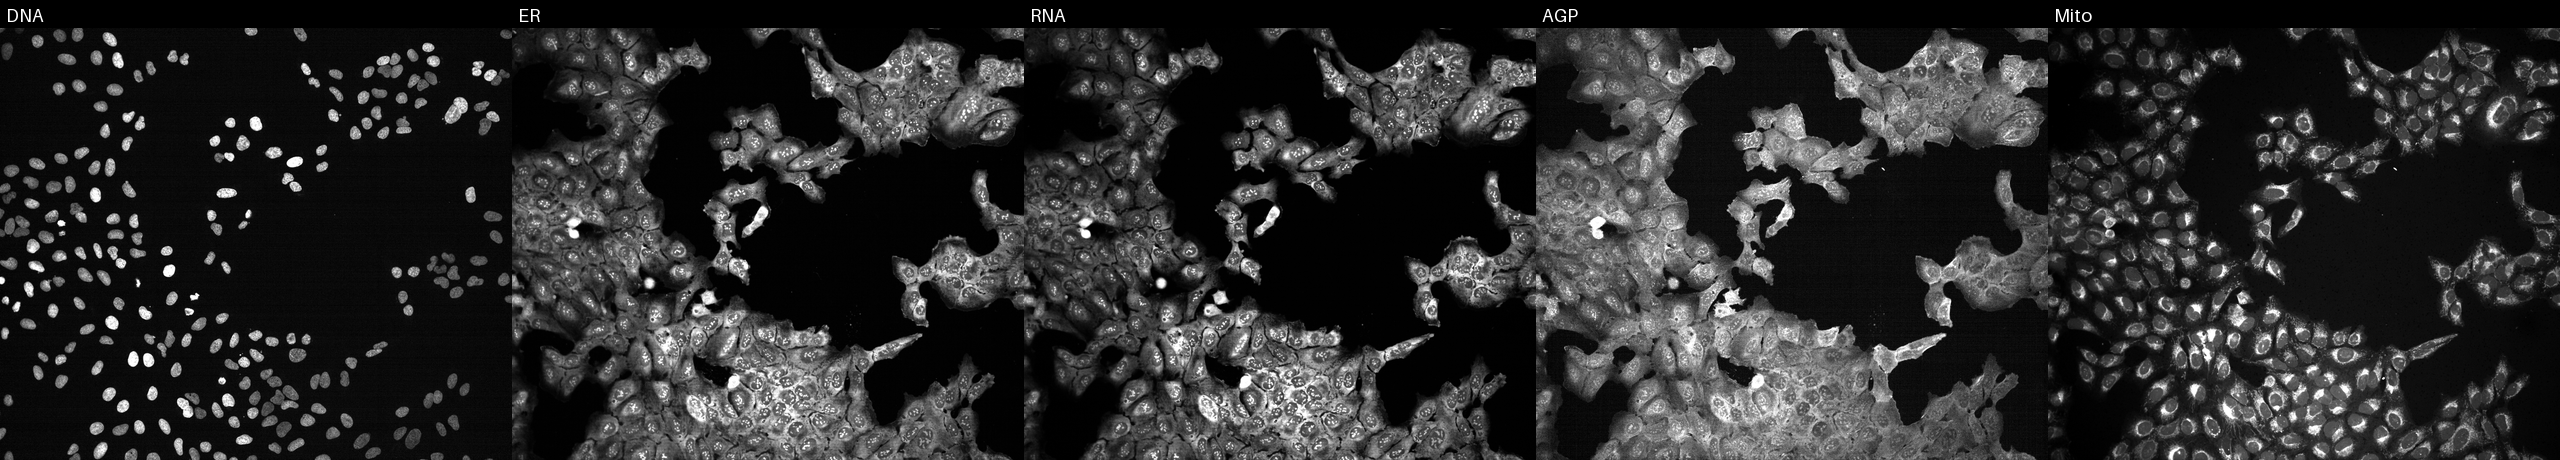
JUMP Cell Painting — CRISPR plate. U2OS cells CRISPR-edited to disrupt PDIA4. The five panels, left to right, show DNA (nuclei); ER (endoplasmic reticulum); RNA (nucleoli and cytoplasmic RNA); AGP (actin cytoskeleton, Golgi, and plasma membrane); Mito (mitochondria). Source 13, plate CP-CC9-R3-02, well K21.